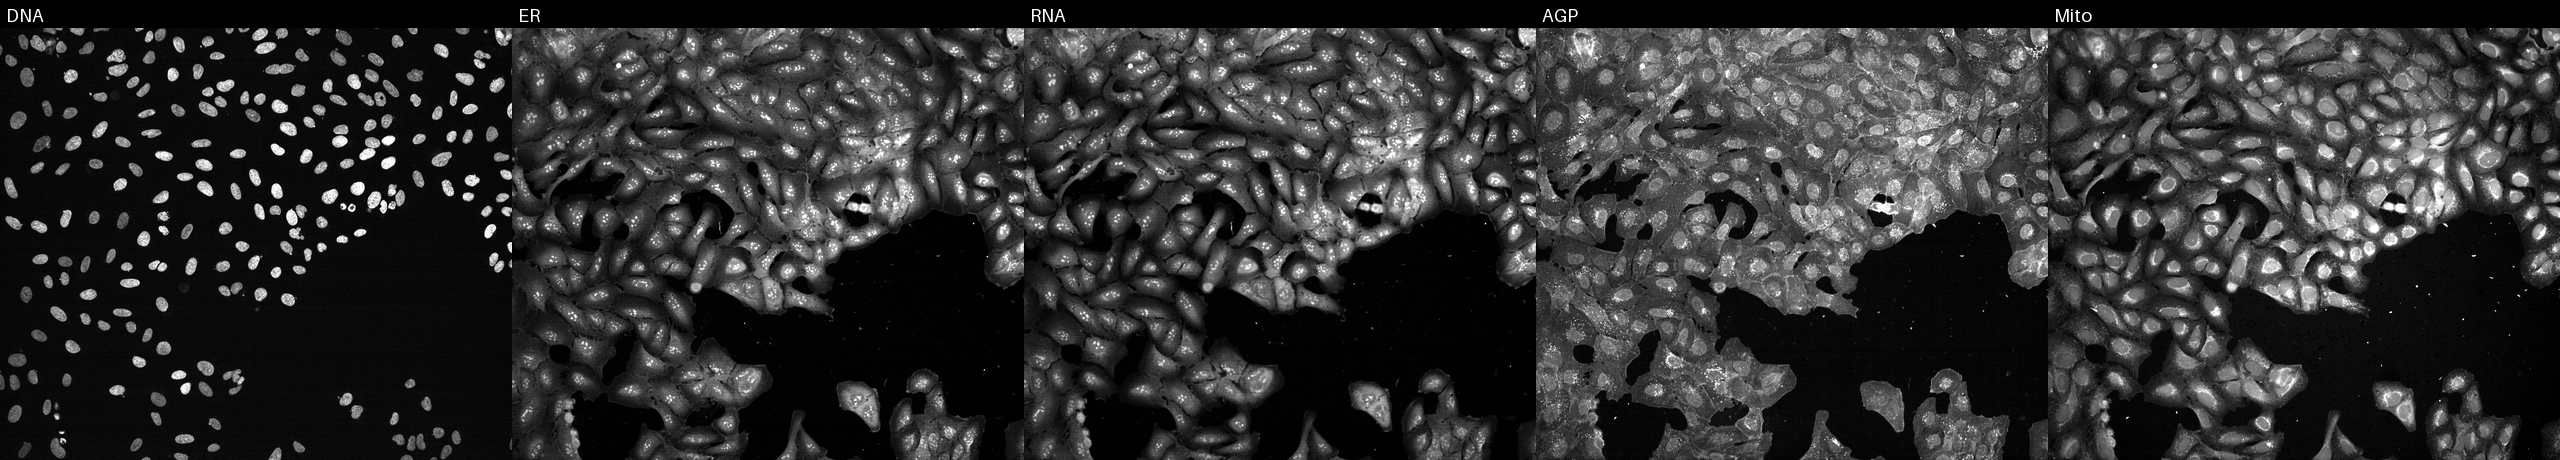
High-content fluorescence microscopy (Cell Painting). Cell line: U2OS. Perturbation: with SGSH knocked out by CRISPR (JUMP id JCP2022_806314). From left to right: DNA, ER, RNA, AGP, and Mito.